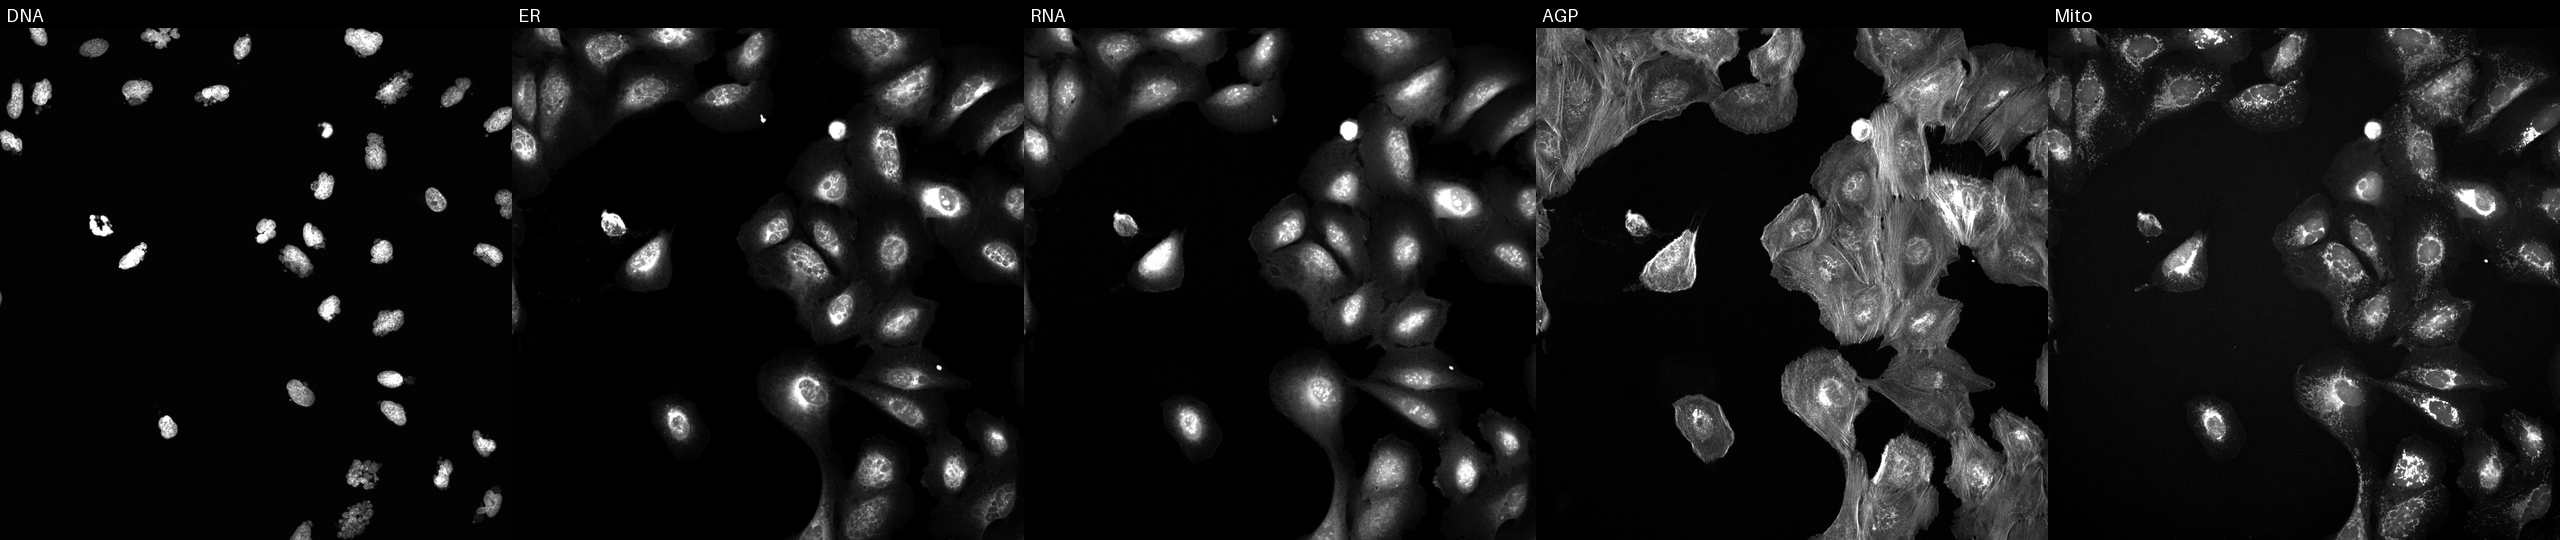
High-content fluorescence microscopy (Cell Painting). Cell line: U2OS. Perturbation: exposed to the positive-control compound AMG900. Panels show, left to right, DNA, ER, RNA, AGP, and Mito. Source 6, plate 110000293082, well J01.